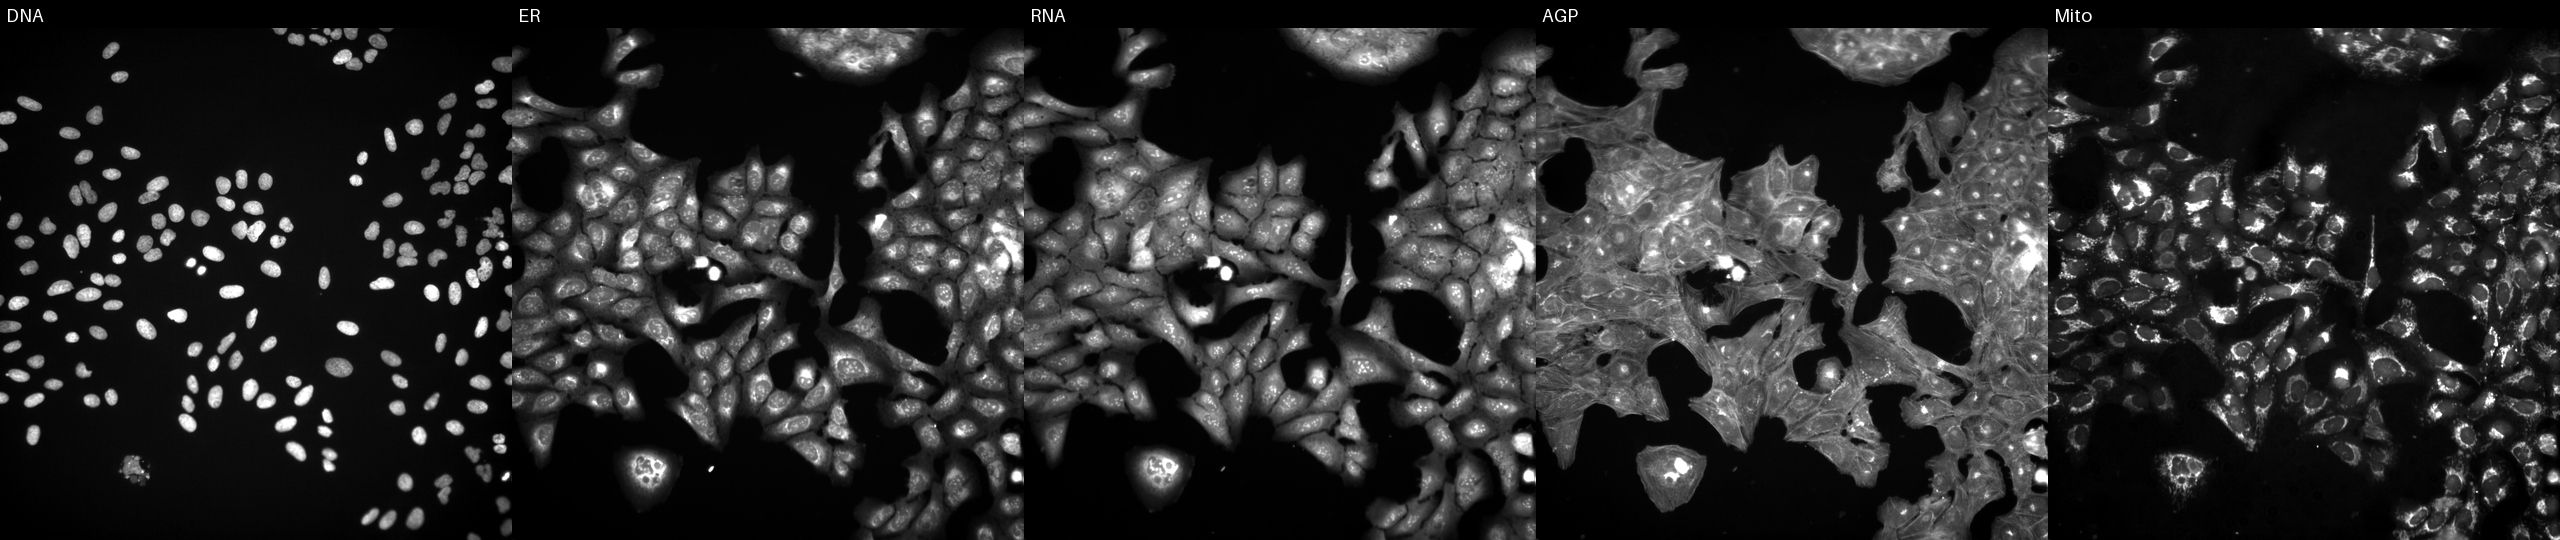
JUMP Cell Painting — TARGET2 plate. U2OS cells perturbed with a small-molecule compound (InChIKey UPWGQKDVAURUGE-UHFFFAOYSA-N). Panels show, left to right, DNA, ER, RNA, AGP, and Mito. Source 3, plate JCPQC053, well P14.